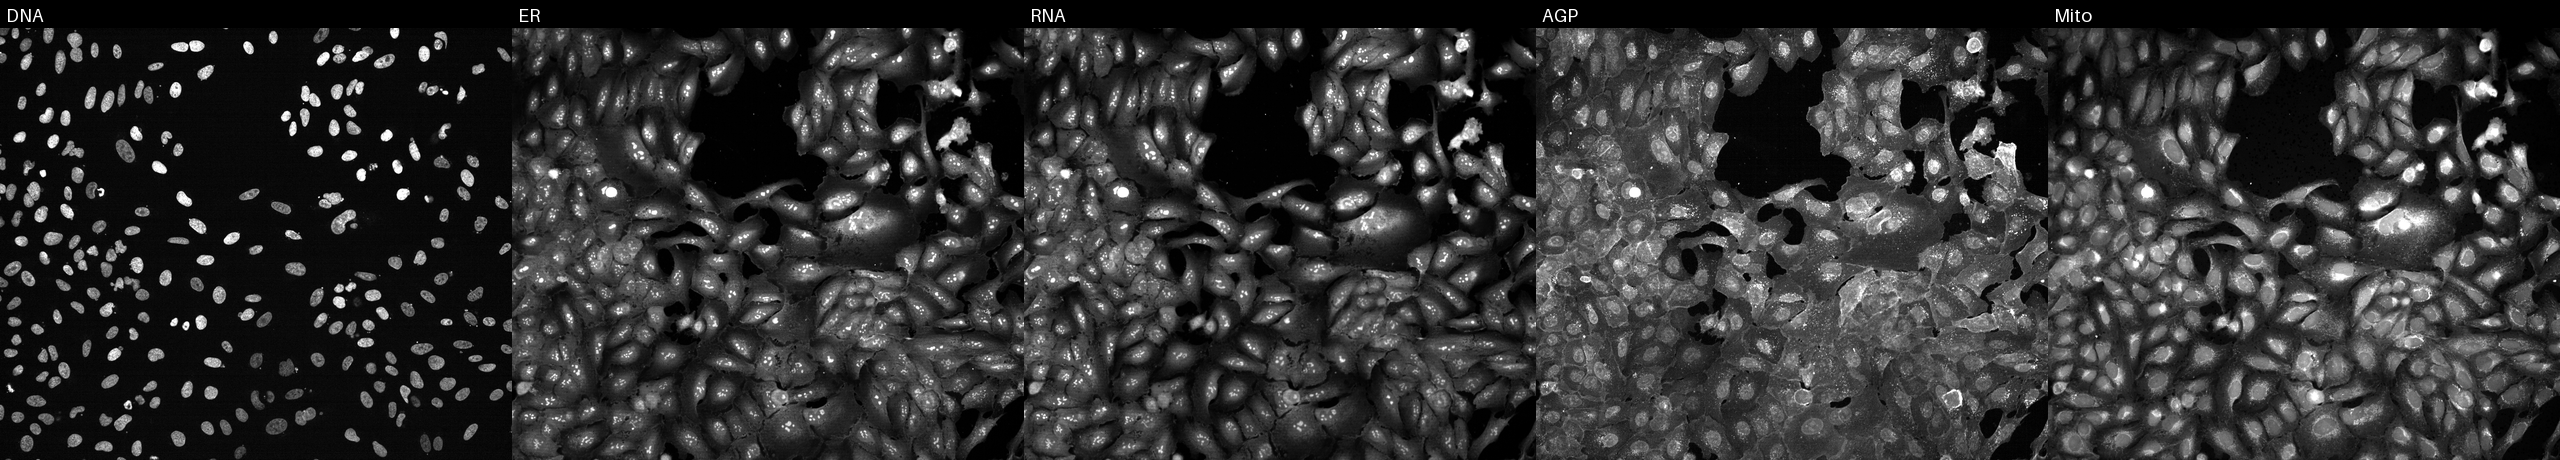
This image strip shows the five Cell Painting channels for a single field of U2OS cells CRISPR-edited to disrupt METTL7B (JUMP id JCP2022_804145). Panels show, left to right, DNA, ER, RNA, AGP, and Mito.